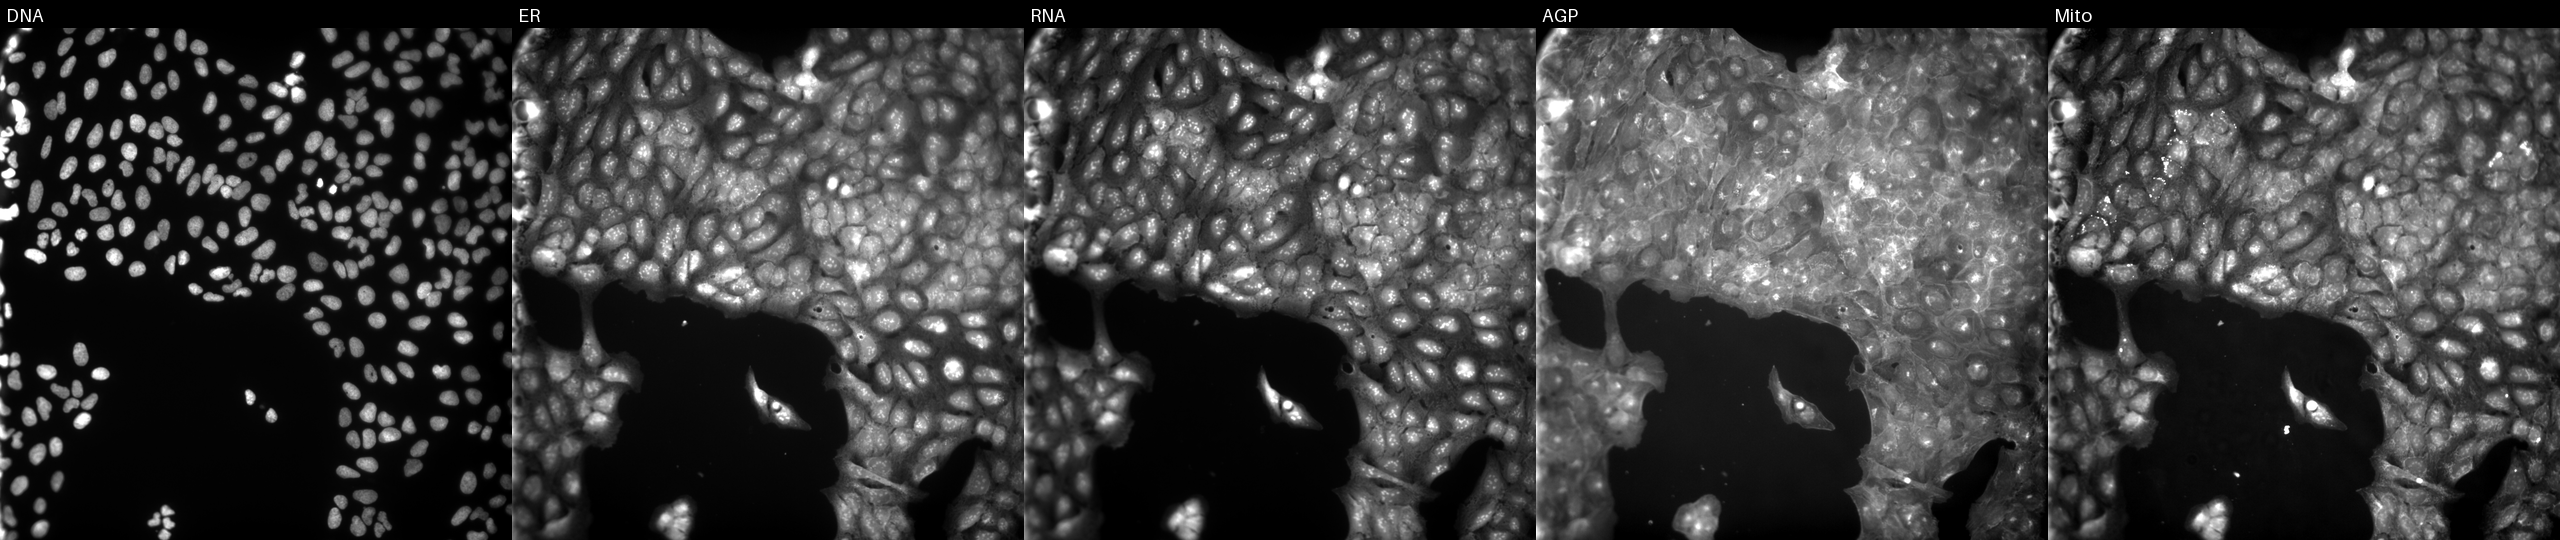
High-content fluorescence microscopy (Cell Painting). Cell line: U2OS. Perturbation: treated with DMSO vehicle only (negative control). Panels show, left to right, Hoechst 33342, concanavalin A, SYTO 14, phalloidin and WGA, MitoTracker. Source 9, plate GR00003381, well Z02.